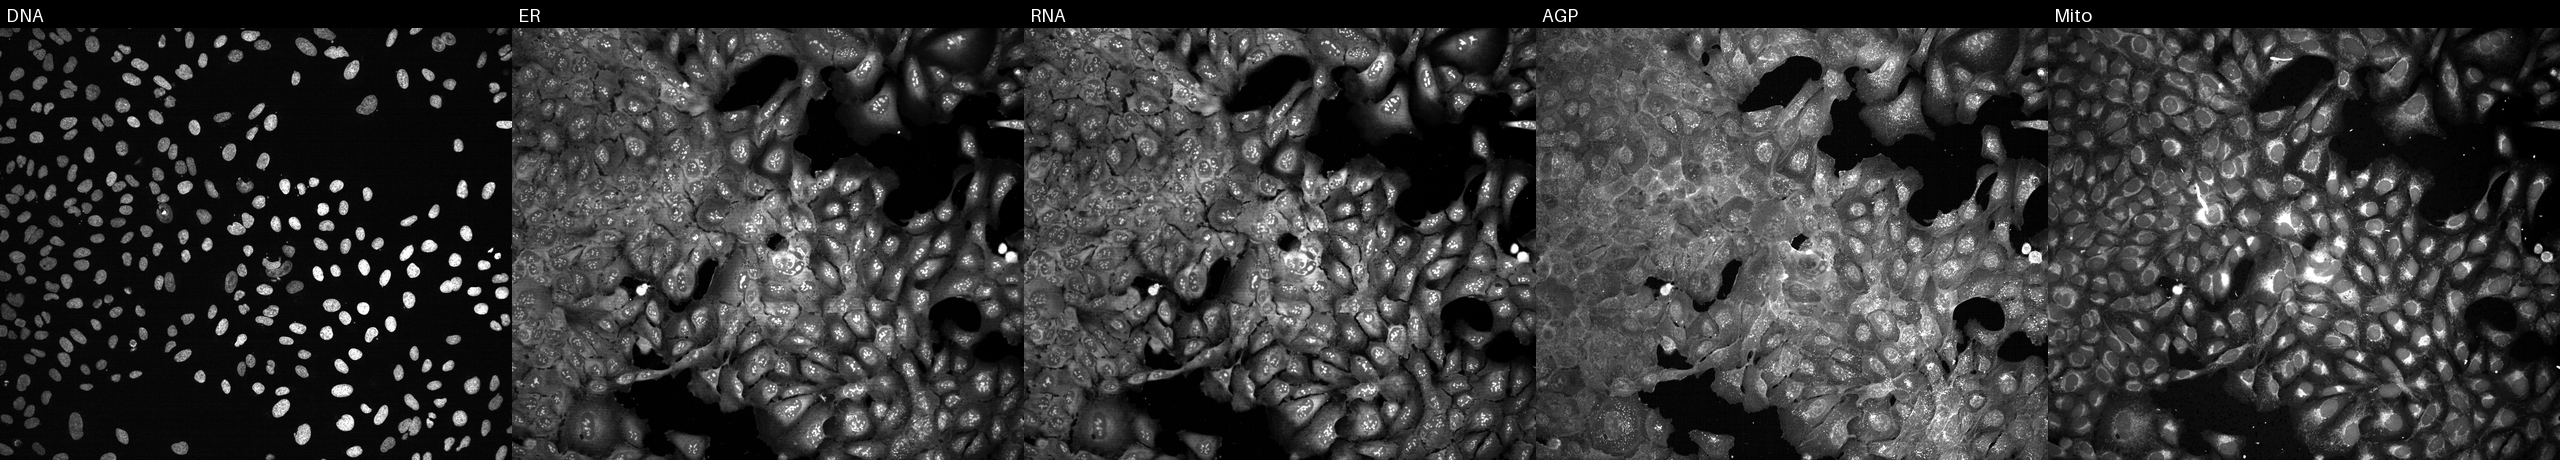
This image strip shows the five Cell Painting channels for a single field of U2OS cells following CRISPR knockout of EGLN3 (JUMP id JCP2022_802029). Channels (left→right): Hoechst 33342, concanavalin A, SYTO 14, phalloidin and WGA, MitoTracker.